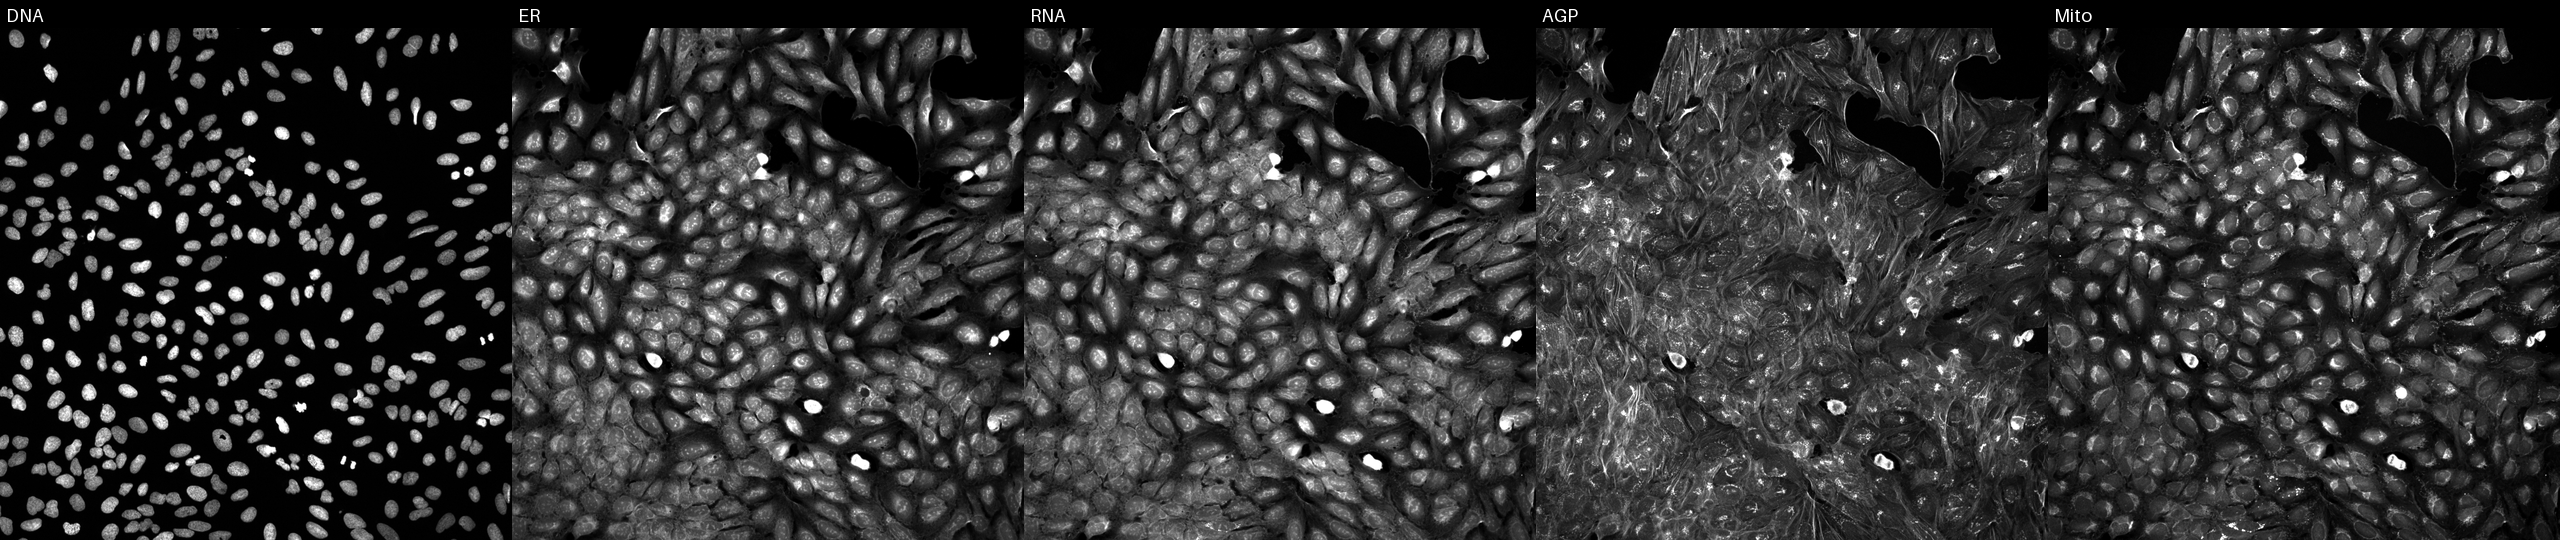
High-content fluorescence microscopy (Cell Painting). Cell line: U2OS. Perturbation: treated with a small-molecule compound (InChIKey CKJXXIQKRJRPJR-UHFFFAOYSA-N) [SMILES: Cc1ccc(N=c2[nH]cccc2C(=O)N(C)CC(=O)NC(C)(C)C)c(C)c1] (JUMP id JCP2022_011698). From left to right: DNA (nuclei); ER (endoplasmic reticulum); RNA (nucleoli and cytoplasmic RNA); AGP (actin cytoskeleton, Golgi, and plasma membrane); Mito (mitochondria).